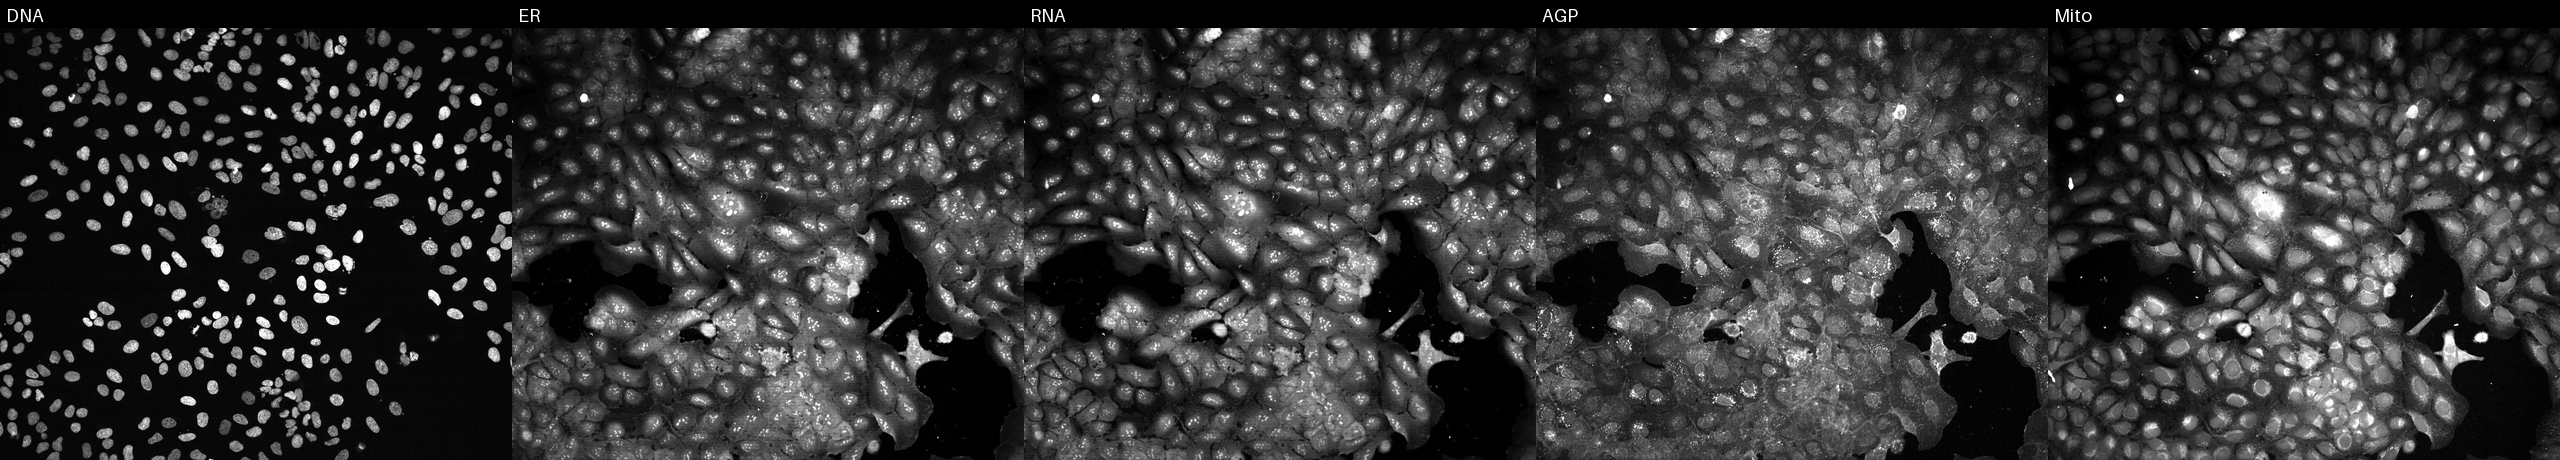
JUMP Cell Painting — CRISPR plate. U2OS cells CRISPR-edited to disrupt TLR5. The five panels, left to right, show Hoechst 33342, concanavalin A, SYTO 14, phalloidin and WGA, MitoTracker. Source 13, plate CP-CC9-R1-01, well O10.